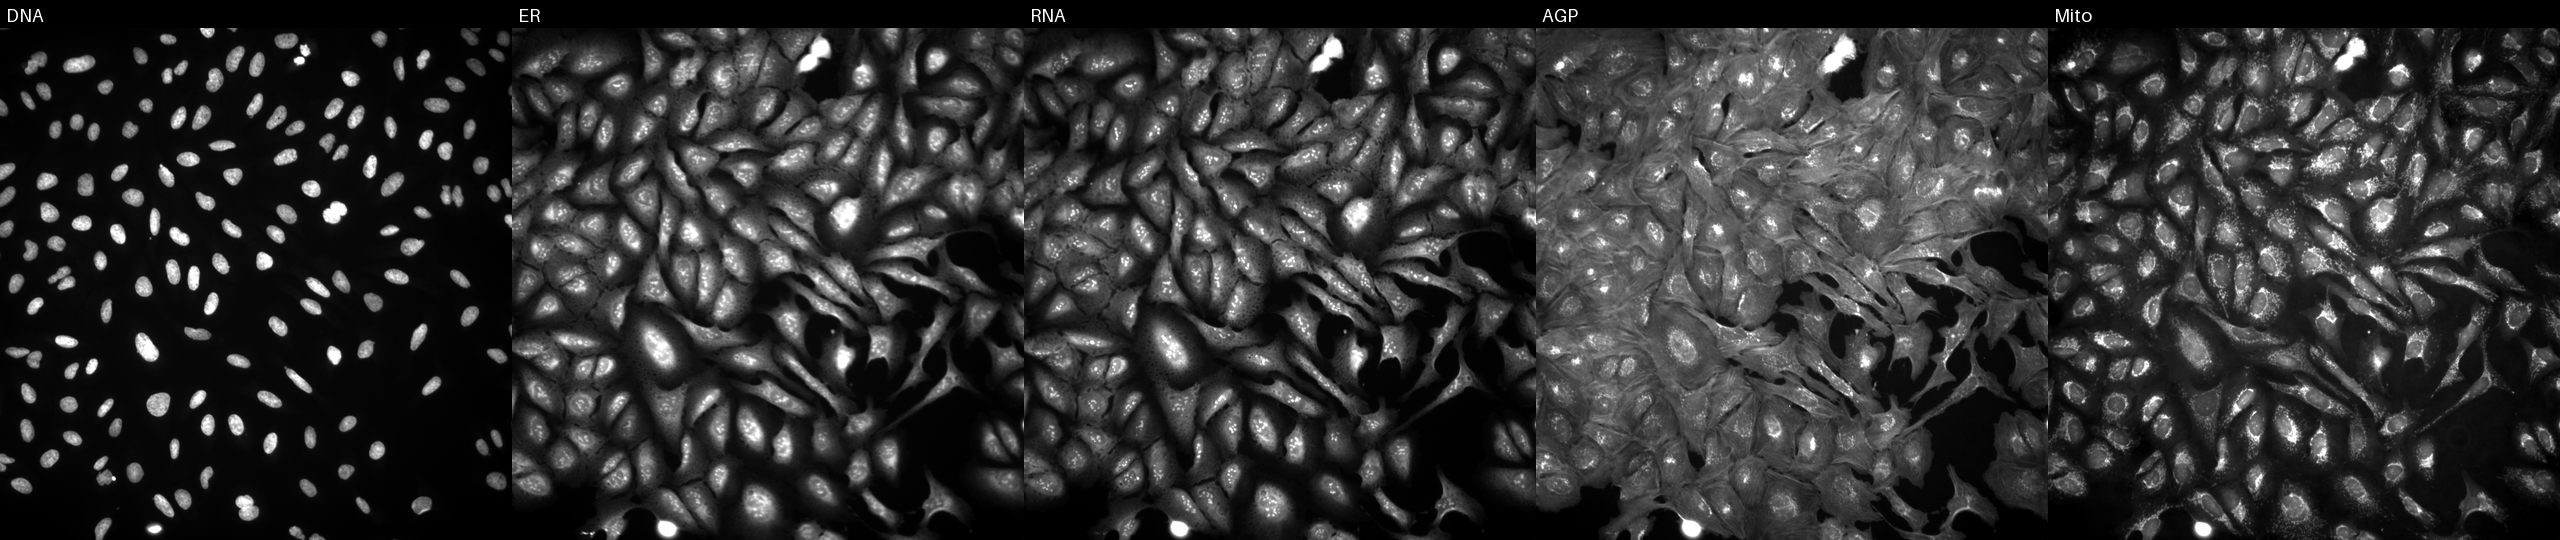
High-content fluorescence microscopy (Cell Painting). Cell line: U2OS. Perturbation: overexpressing USP5 via ORF transduction. Channels (left→right): Hoechst 33342, concanavalin A, SYTO 14, phalloidin and WGA, MitoTracker. Source 4, plate BR00124784, well A19.